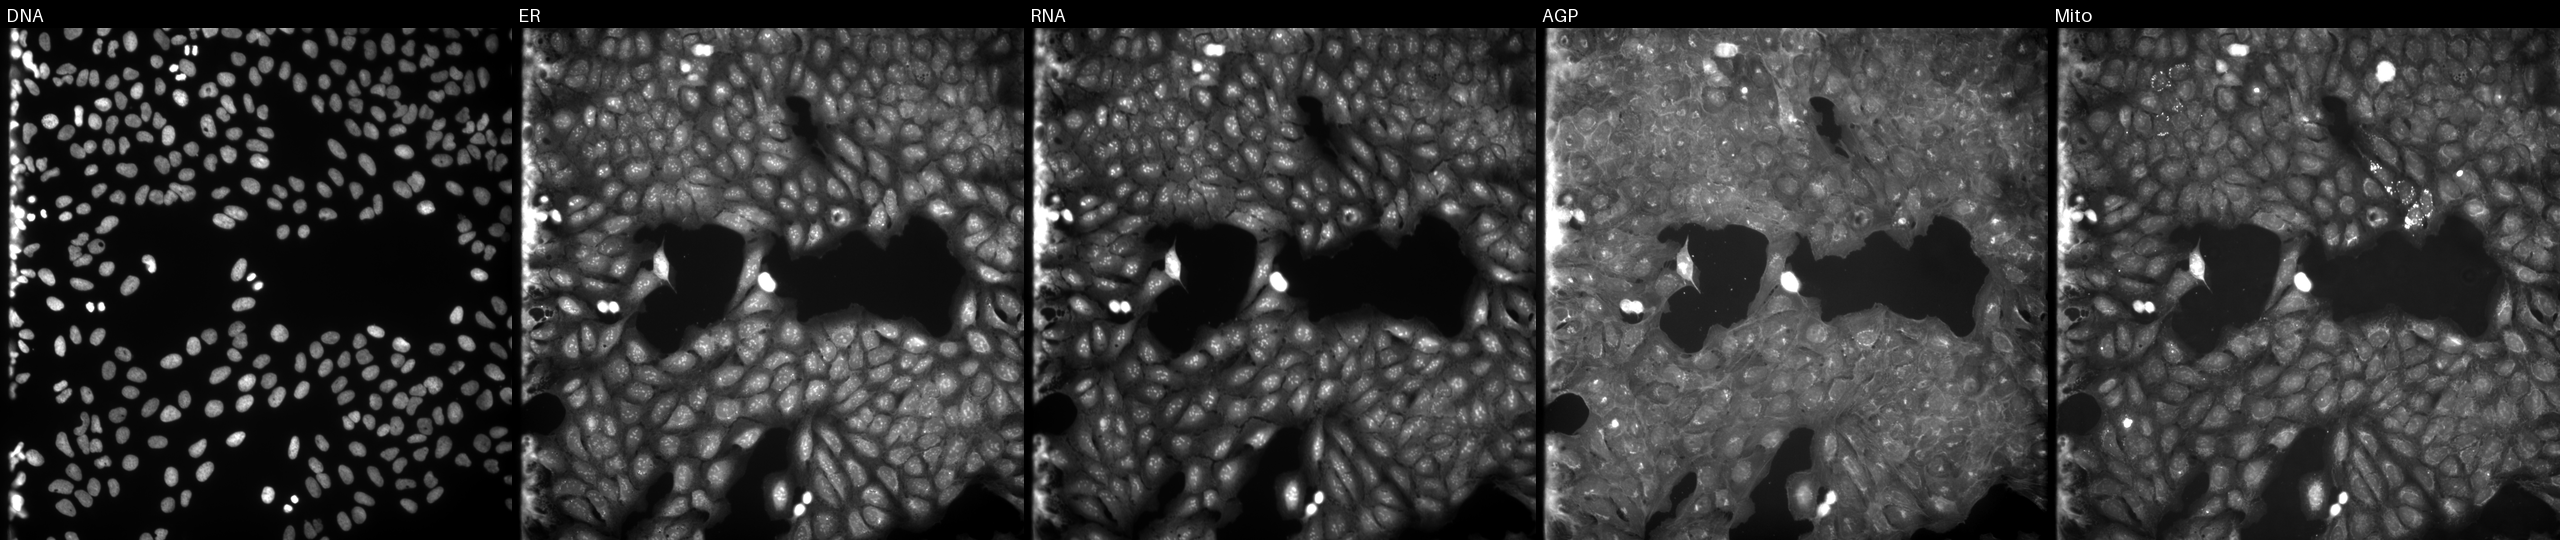
Five-channel Cell Painting image of U2OS cells perturbed with a small-molecule compound. From left to right: Hoechst 33342, concanavalin A, SYTO 14, phalloidin and WGA, MitoTracker.